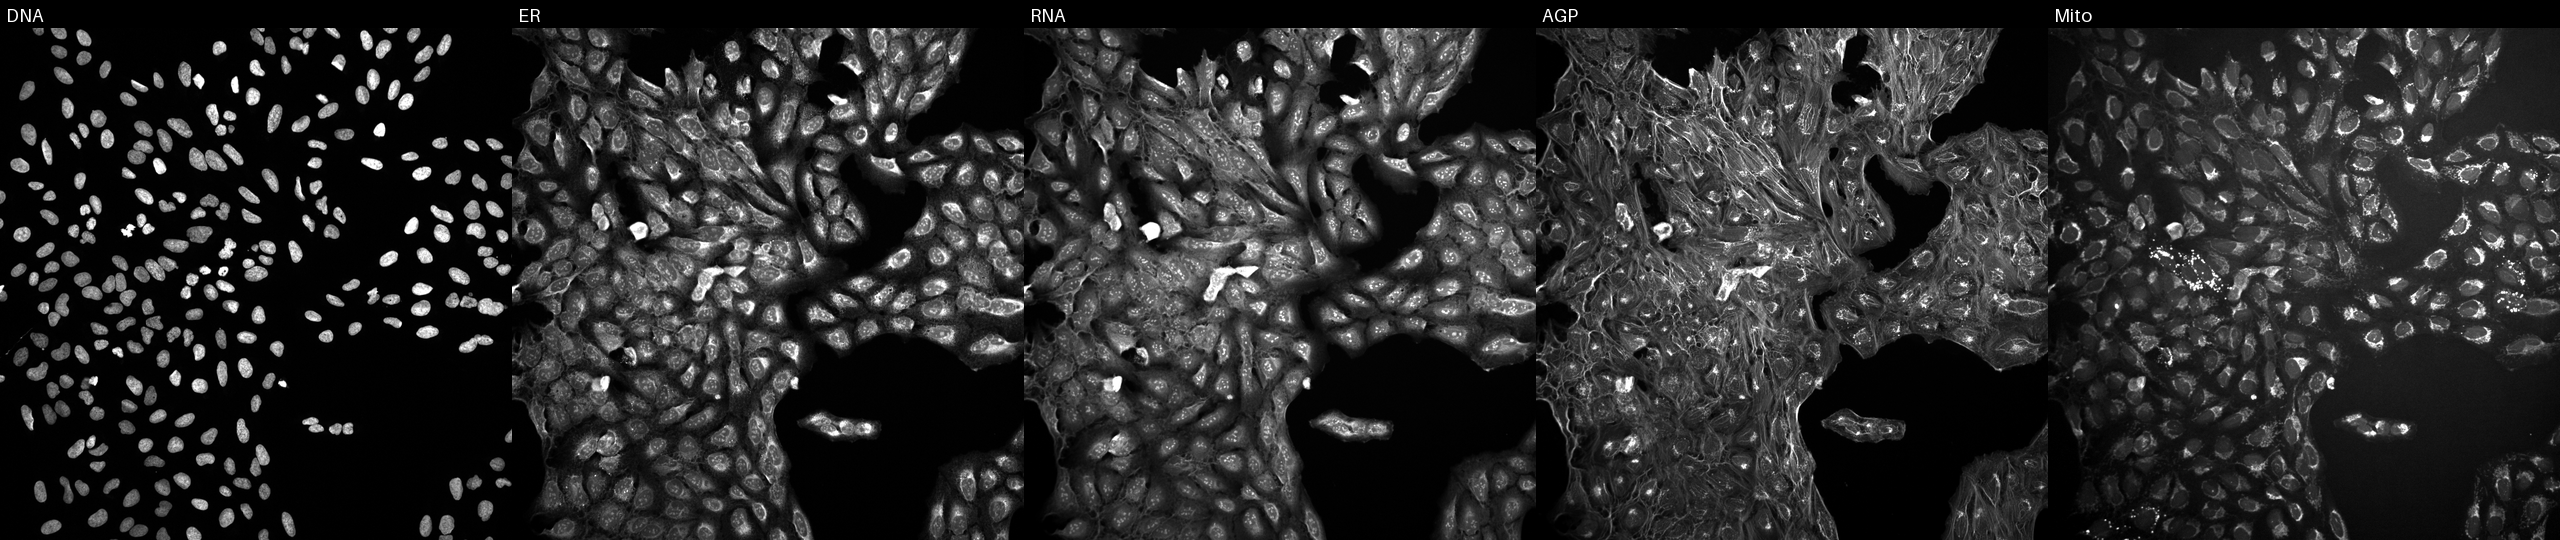
JUMP Cell Painting — COMPOUND plate. U2OS cells exposed to a small-molecule compound. From left to right: Hoechst 33342, concanavalin A, SYTO 14, phalloidin and WGA, MitoTracker.